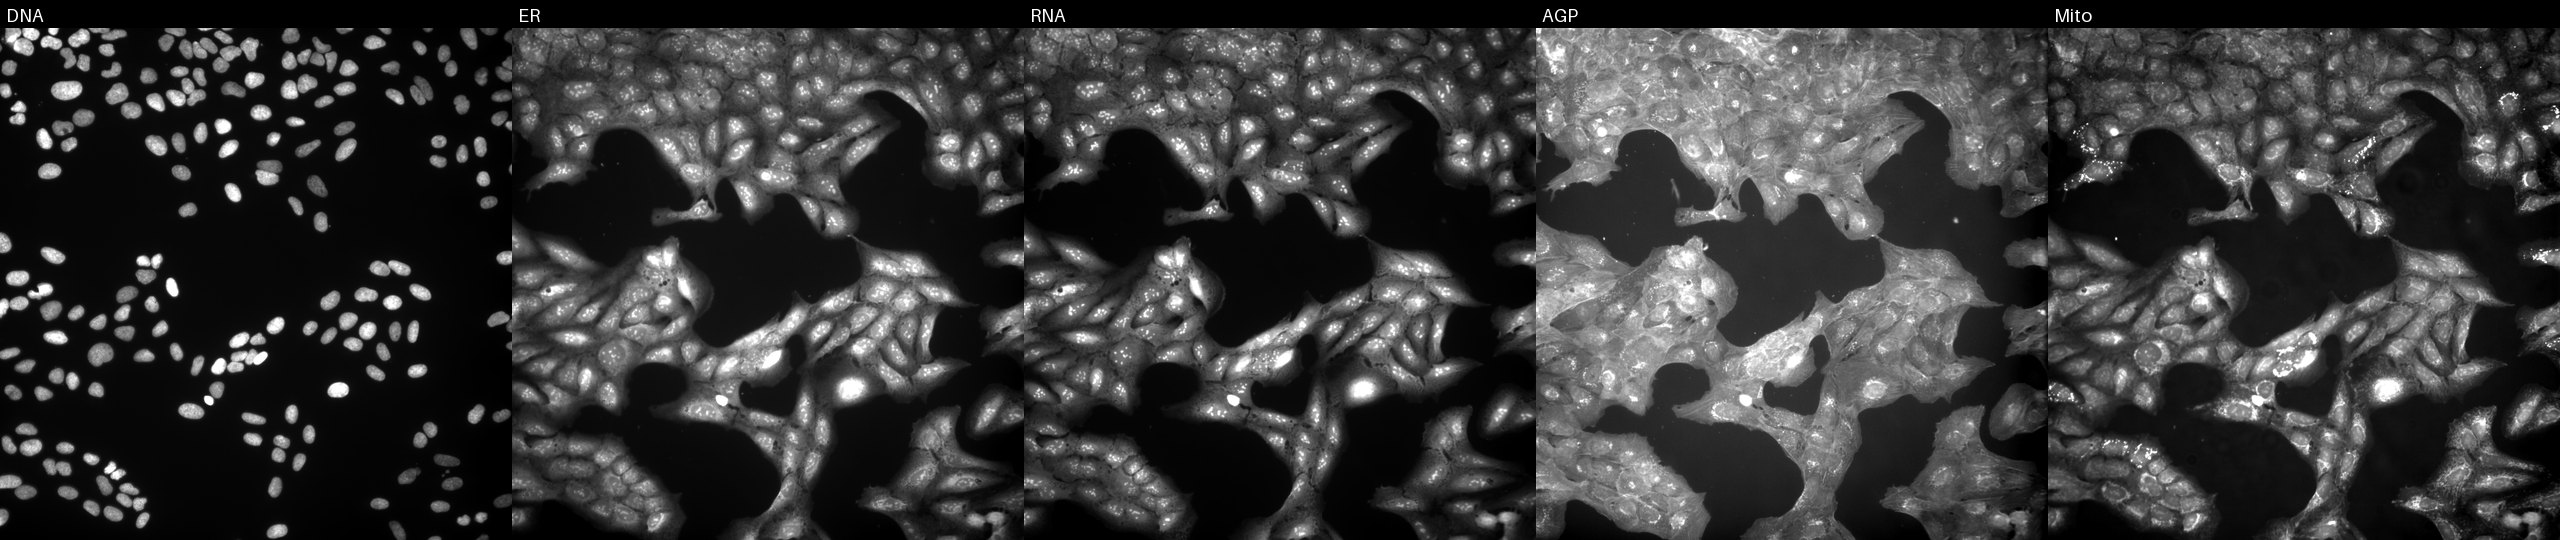
From left to right: DNA (nuclei); ER (endoplasmic reticulum); RNA (nucleoli and cytoplasmic RNA); AGP (actin cytoskeleton, Golgi, and plasma membrane); Mito (mitochondria). U2OS osteosarcoma cells exposed to a small-molecule compound (InChIKey ATKADZVINWFQOE-UHFFFAOYSA-N) (JUMP id JCP2022_003747). Cell Painting assay, JUMP-CP dataset.